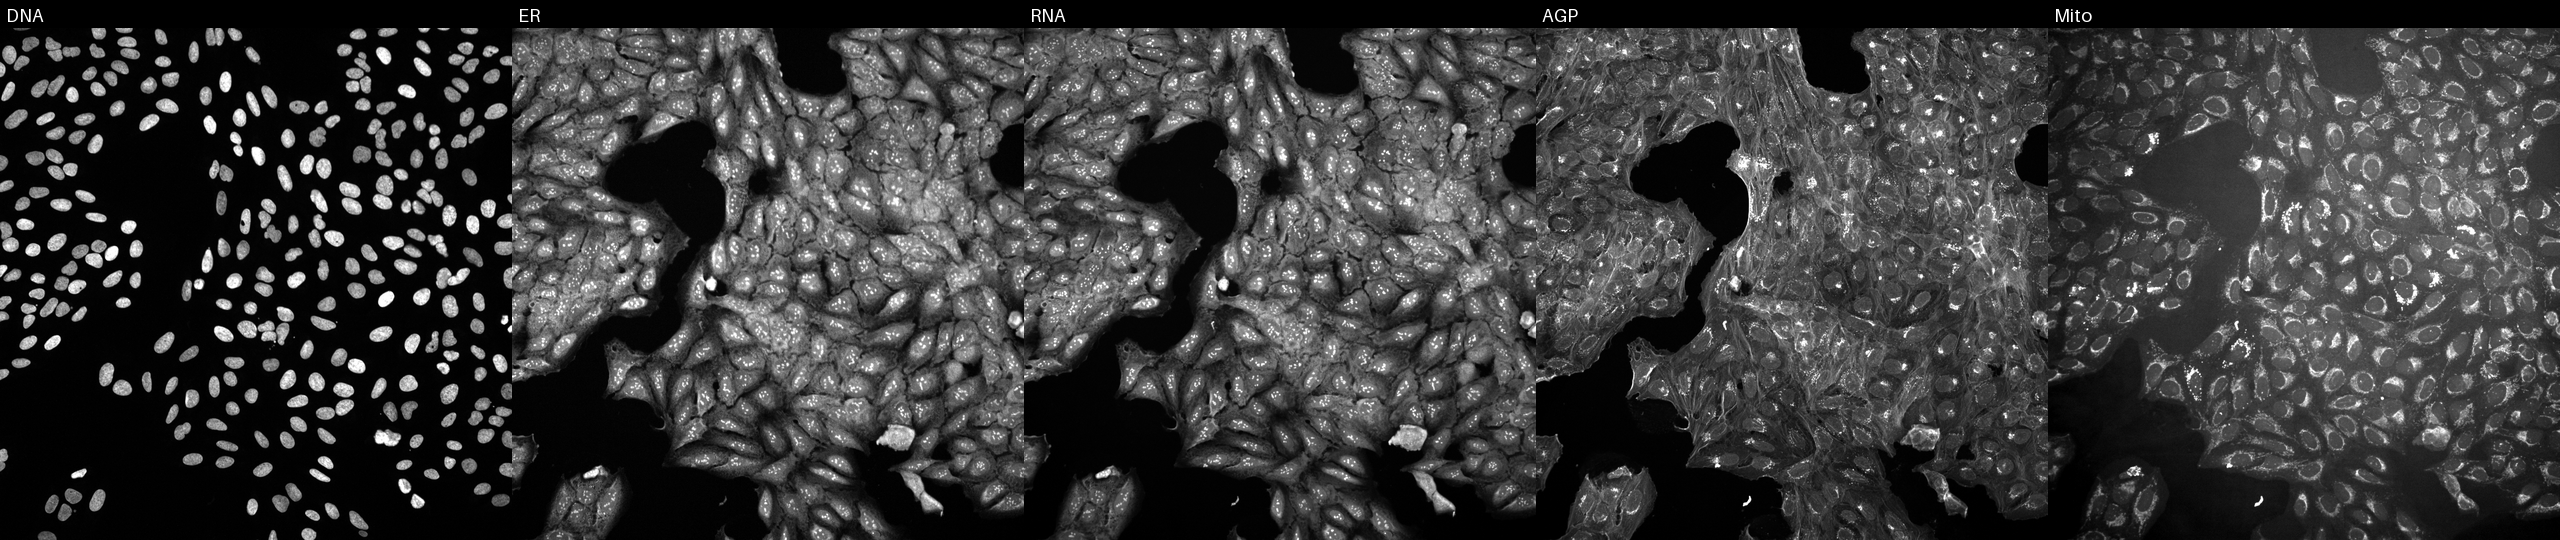
This image strip shows the five Cell Painting channels for a single field of U2OS cells exposed to a small-molecule compound (InChIKey VAVGFQZNTWNYMR-UHFFFAOYSA-N) (JUMP id JCP2022_092756). Channels (left→right): DNA (nuclei); ER (endoplasmic reticulum); RNA (nucleoli and cytoplasmic RNA); AGP (actin cytoskeleton, Golgi, and plasma membrane); Mito (mitochondria).